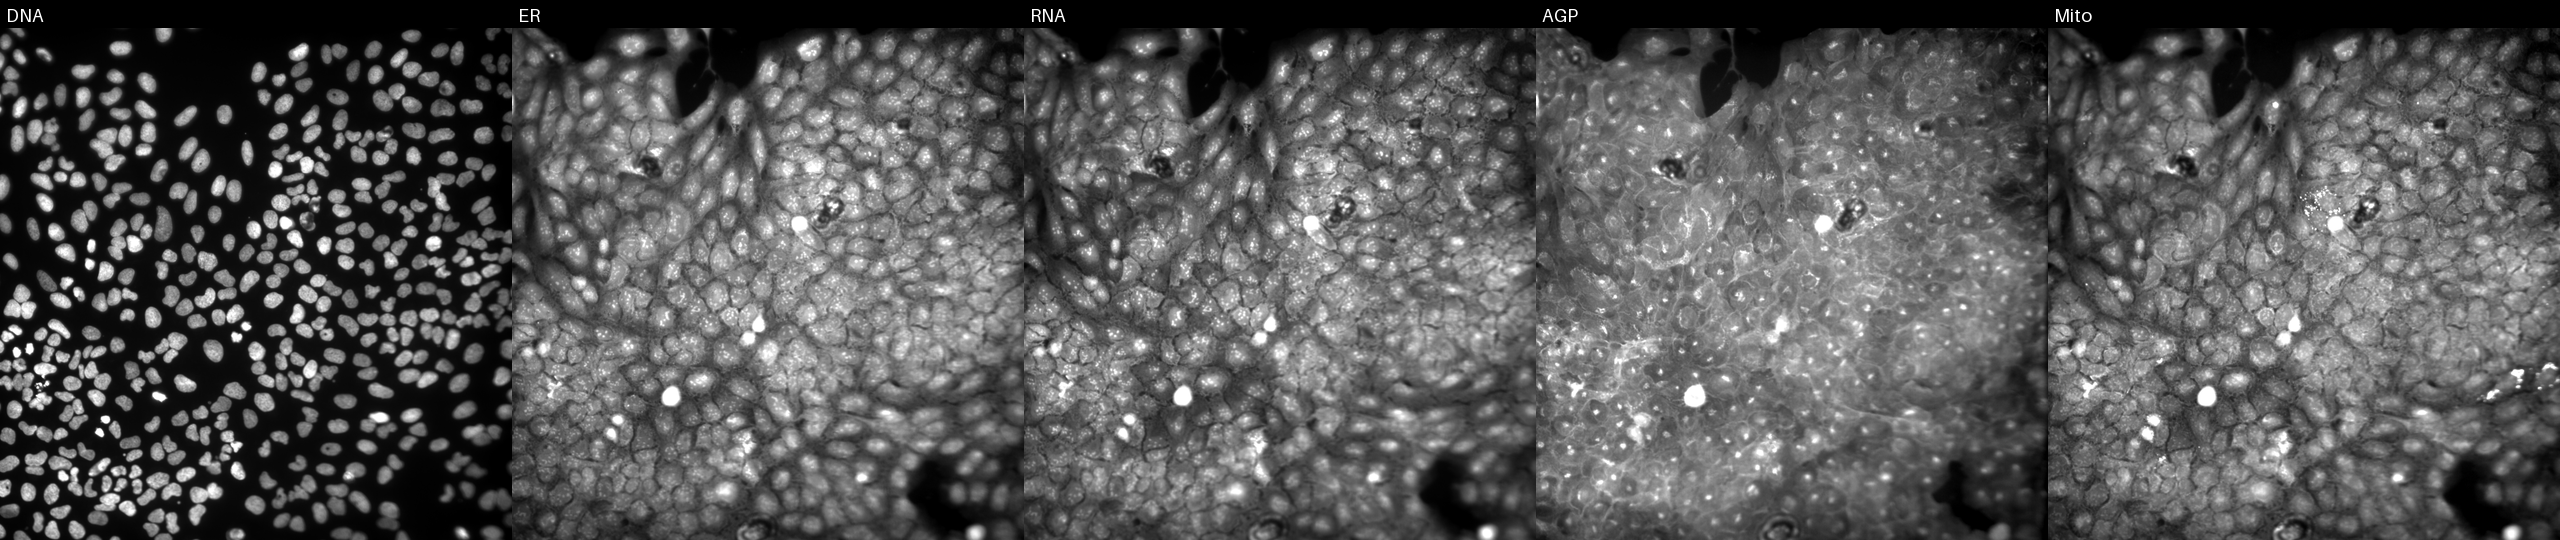
High-content fluorescence microscopy (Cell Painting). Cell line: U2OS. Perturbation: treated with a small-molecule compound (InChIKey JGJZFVYMUWFRMZ-UHFFFAOYSA-N). Channels (left→right): Hoechst 33342, concanavalin A, SYTO 14, phalloidin and WGA, MitoTracker.